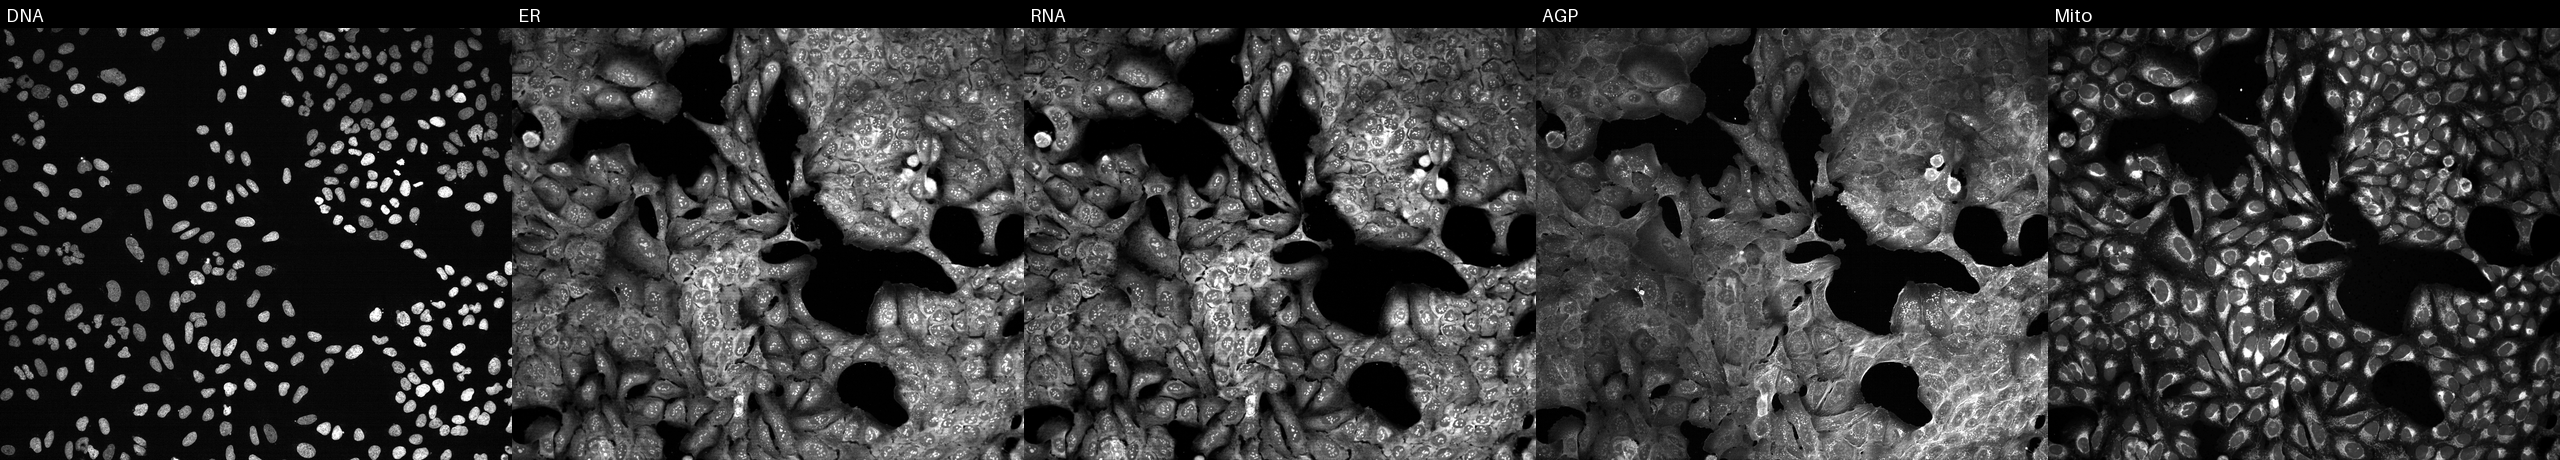
High-content fluorescence microscopy (Cell Painting). Cell line: U2OS. Perturbation: following CRISPR knockout of PBXIP1. From left to right: DNA, ER, RNA, AGP, and Mito. Source 13, plate CP-CC9-R6-19, well J12.